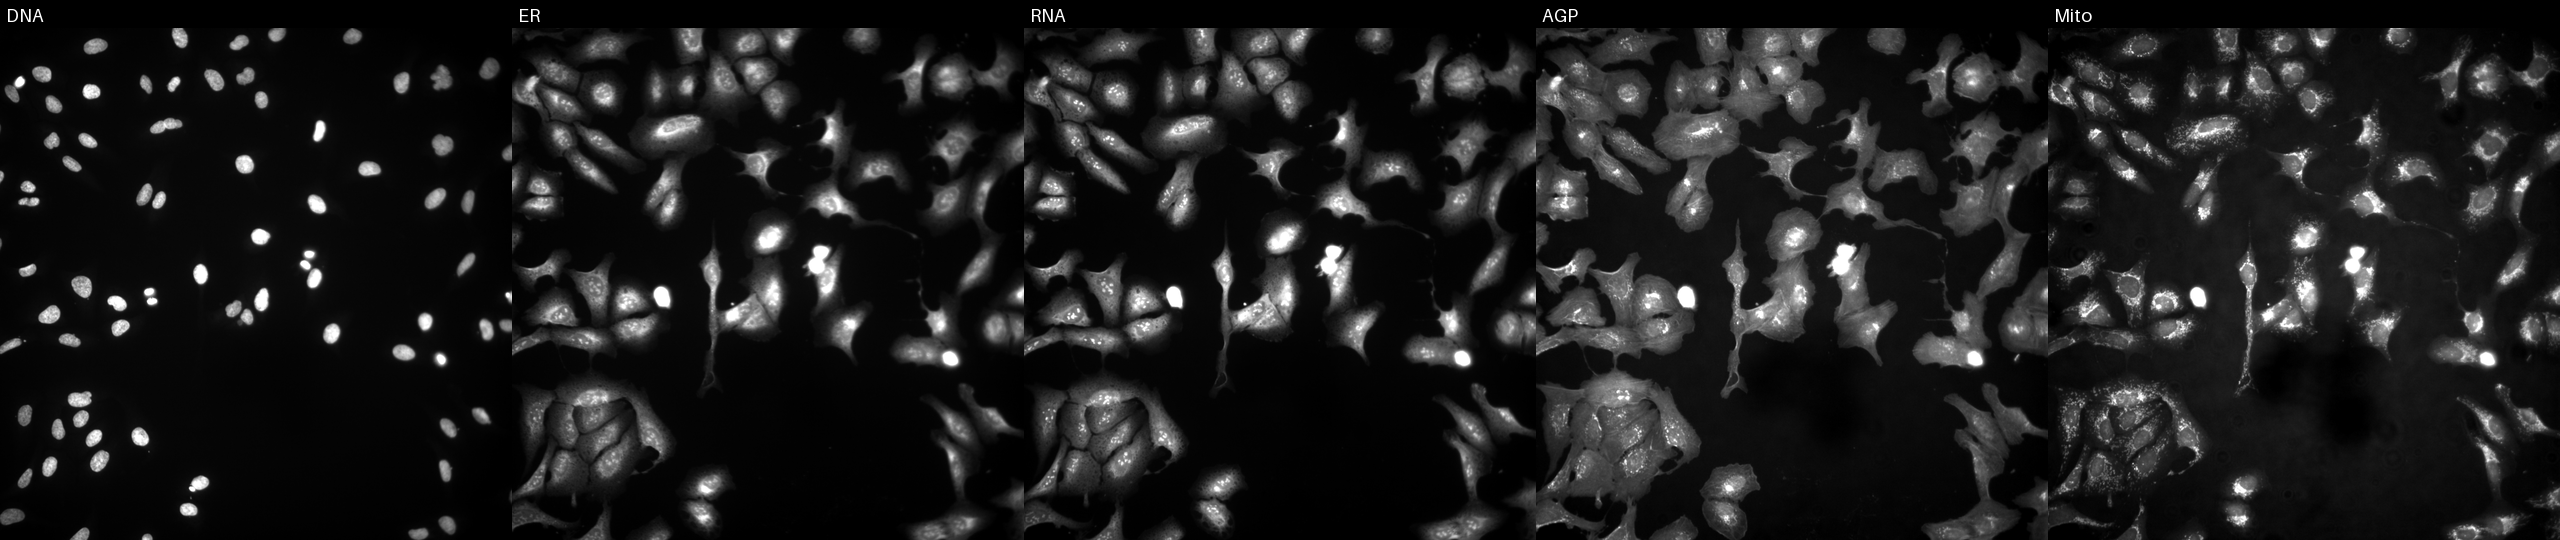
From left to right: Hoechst 33342, concanavalin A, SYTO 14, phalloidin and WGA, MitoTracker. U2OS osteosarcoma cells with PRKG1 overexpressed (ORF) (JUMP id JCP2022_901207). Cell Painting assay, JUMP-CP dataset.